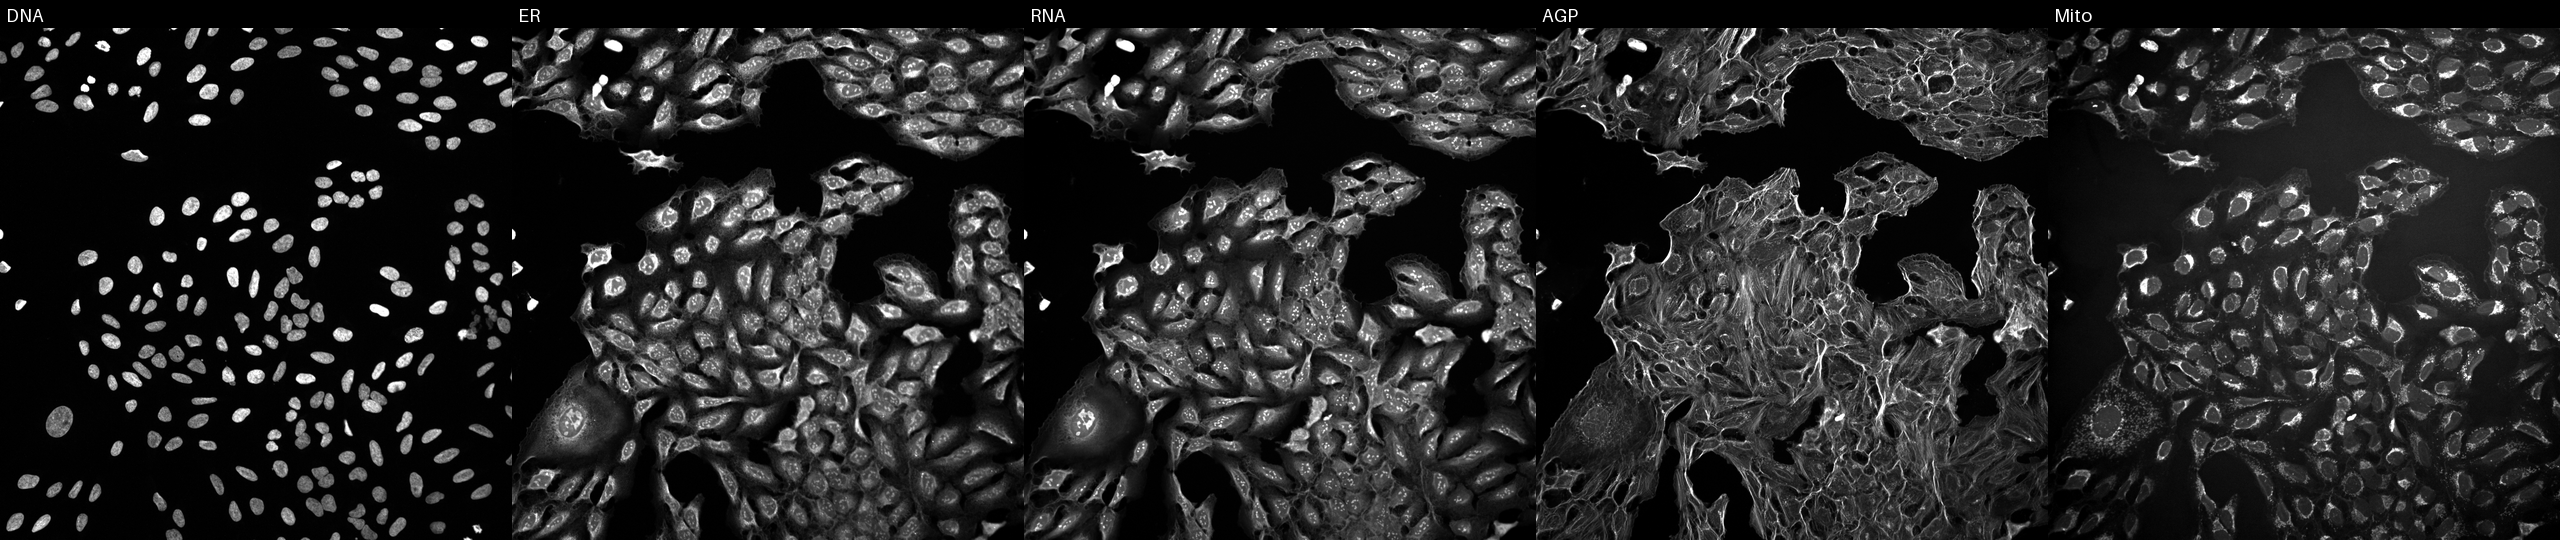
U2OS cells, Cell Painting assay, perturbed with a small-molecule compound (InChIKey KSCFJBIXMNOVSH-UHFFFAOYSA-N). Panels show, left to right, DNA, ER, RNA, AGP, and Mito. Each panel is percentile-stretched 16-bit fluorescence.